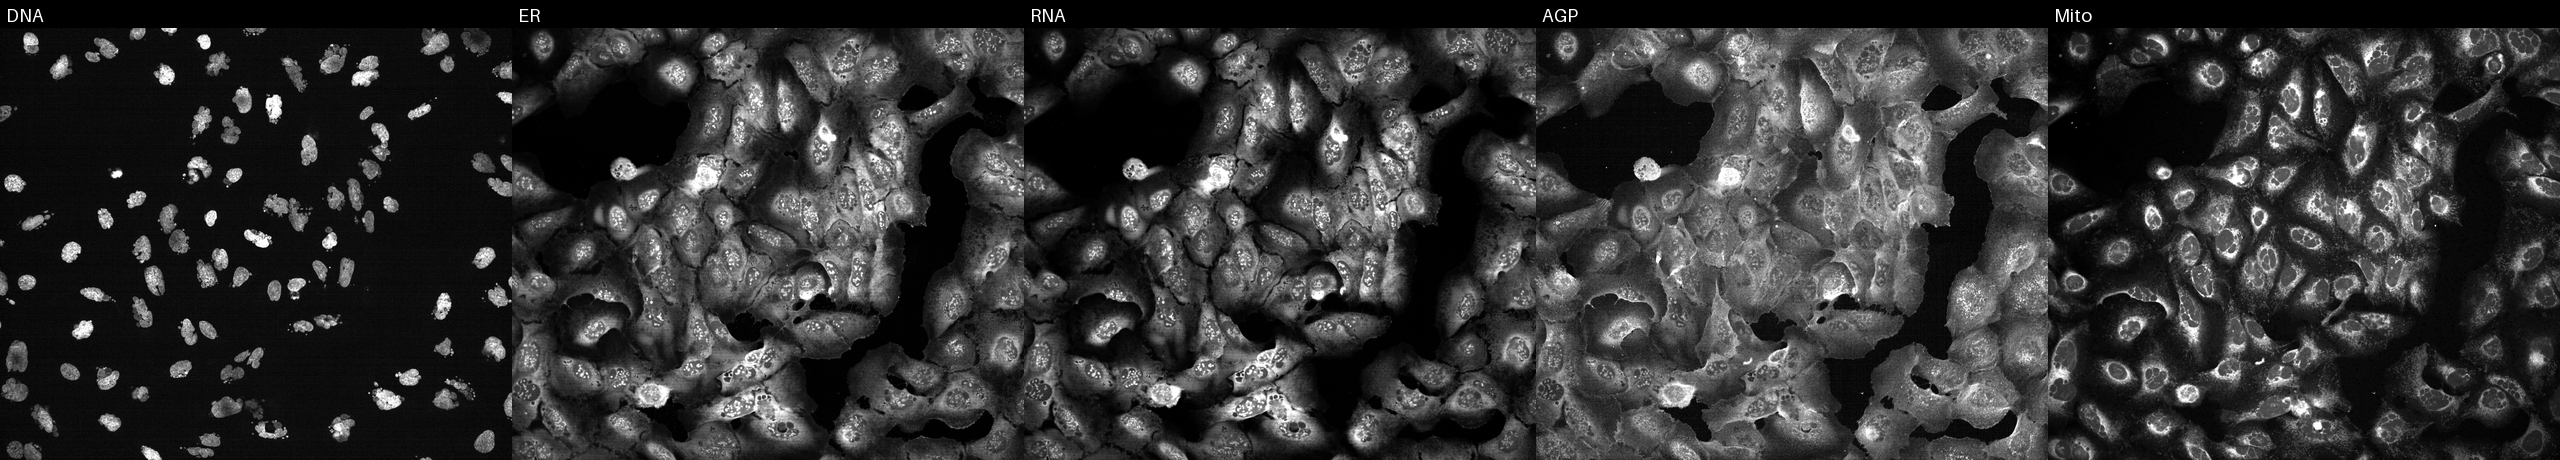
Five-channel Cell Painting image of U2OS cells treated with AMG900 (positive-control compound) (JUMP id JCP2022_037716). Panels show, left to right, DNA, ER, RNA, AGP, and Mito.